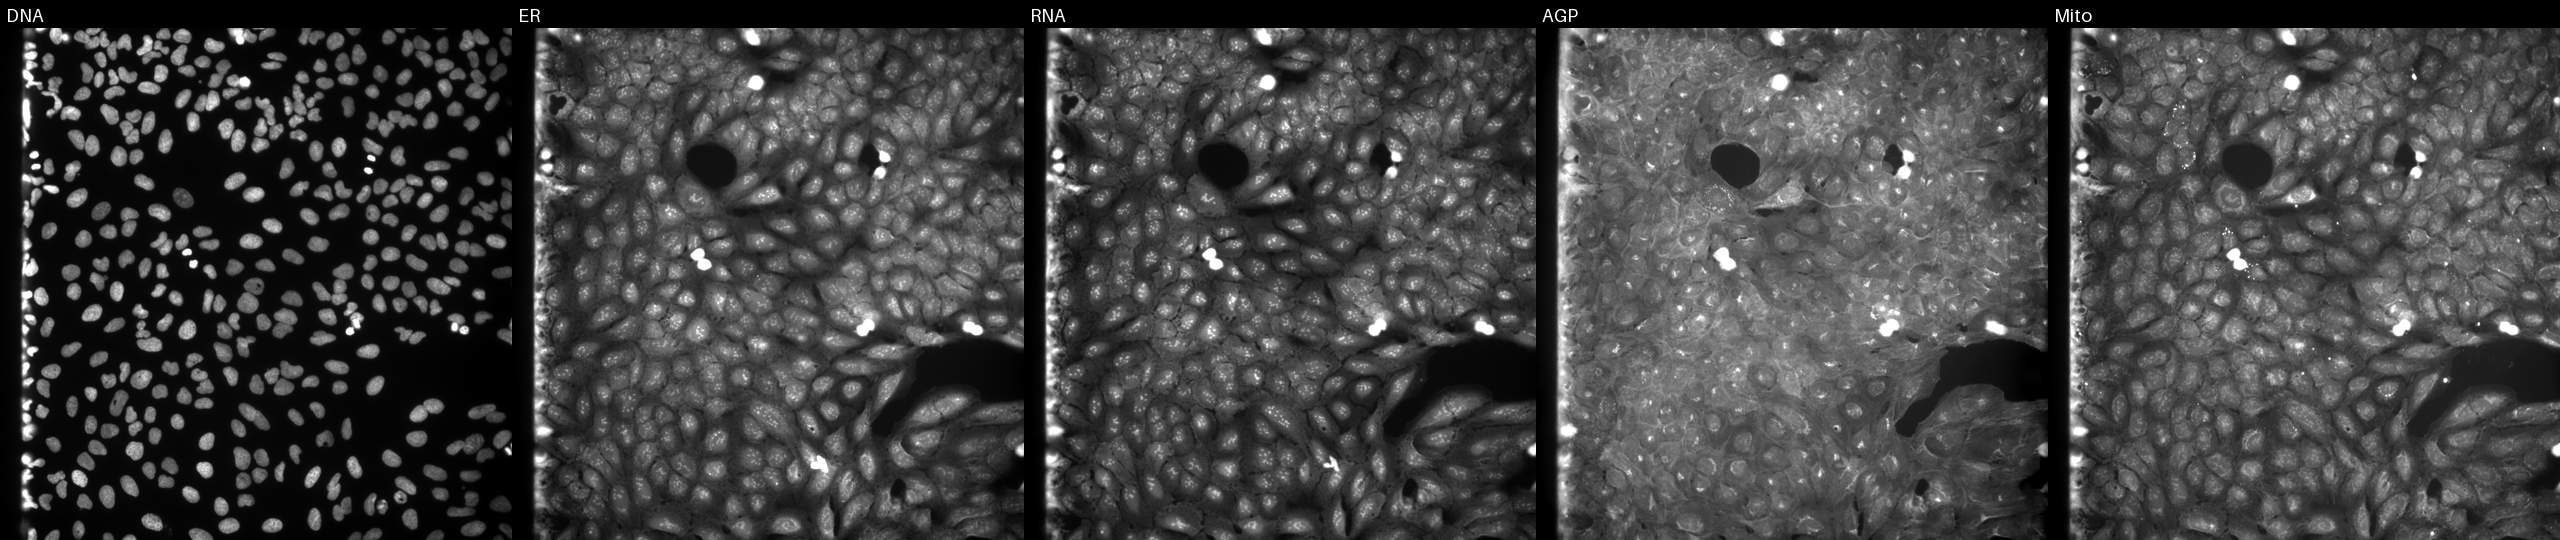
JUMP Cell Painting — COMPOUND plate. U2OS cells perturbed with a small-molecule compound (InChIKey IXDVNDJIMSMSGT-UHFFFAOYSA-N). Channels (left→right): DNA, ER, RNA, AGP, and Mito.